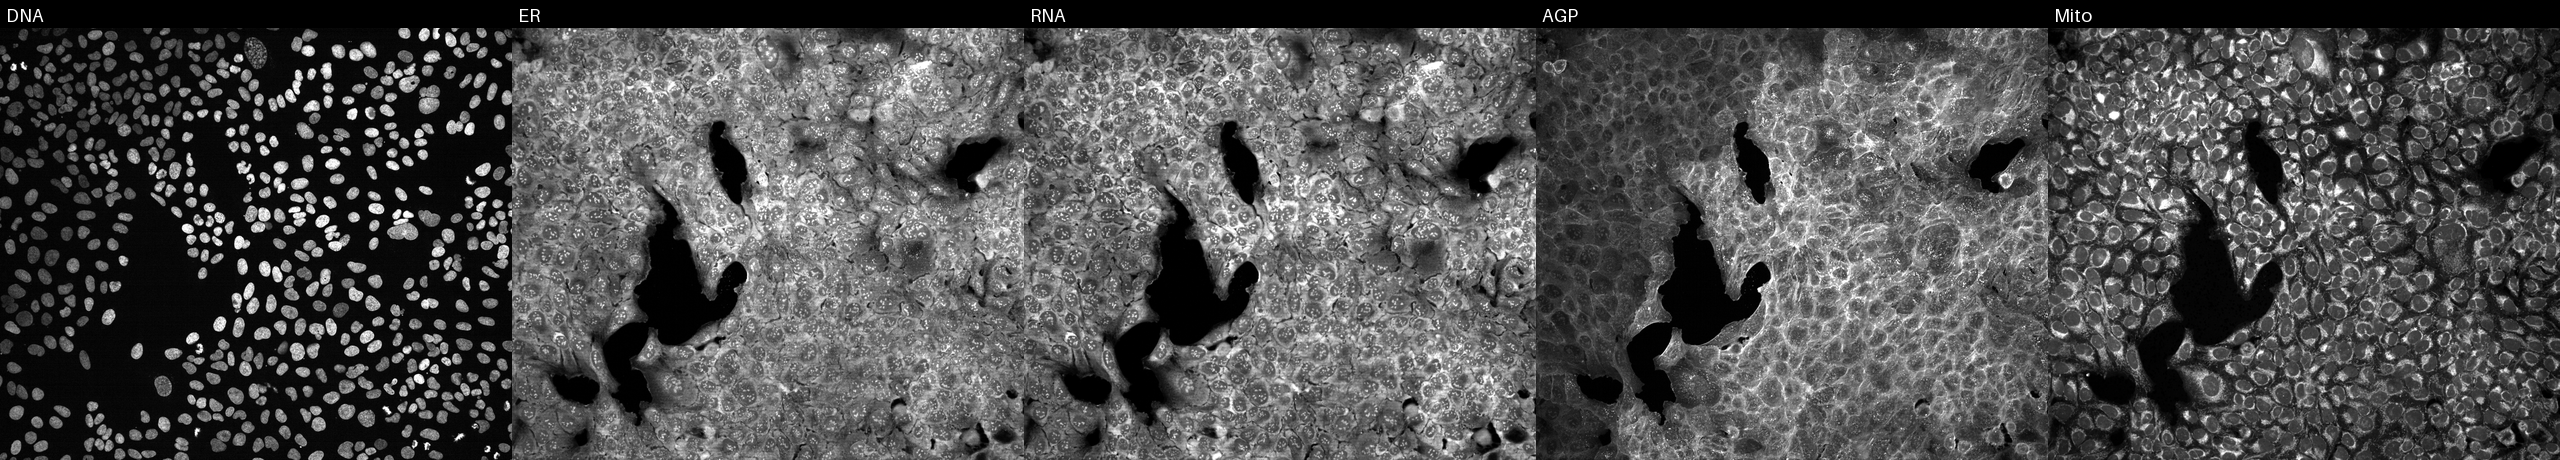
High-content fluorescence microscopy (Cell Painting). Cell line: U2OS. Perturbation: treated with LY2109761 (positive-control compound). Channels (left→right): DNA, ER, RNA, AGP, and Mito. Source 13, plate CP-CC9-R6-19, well I24.